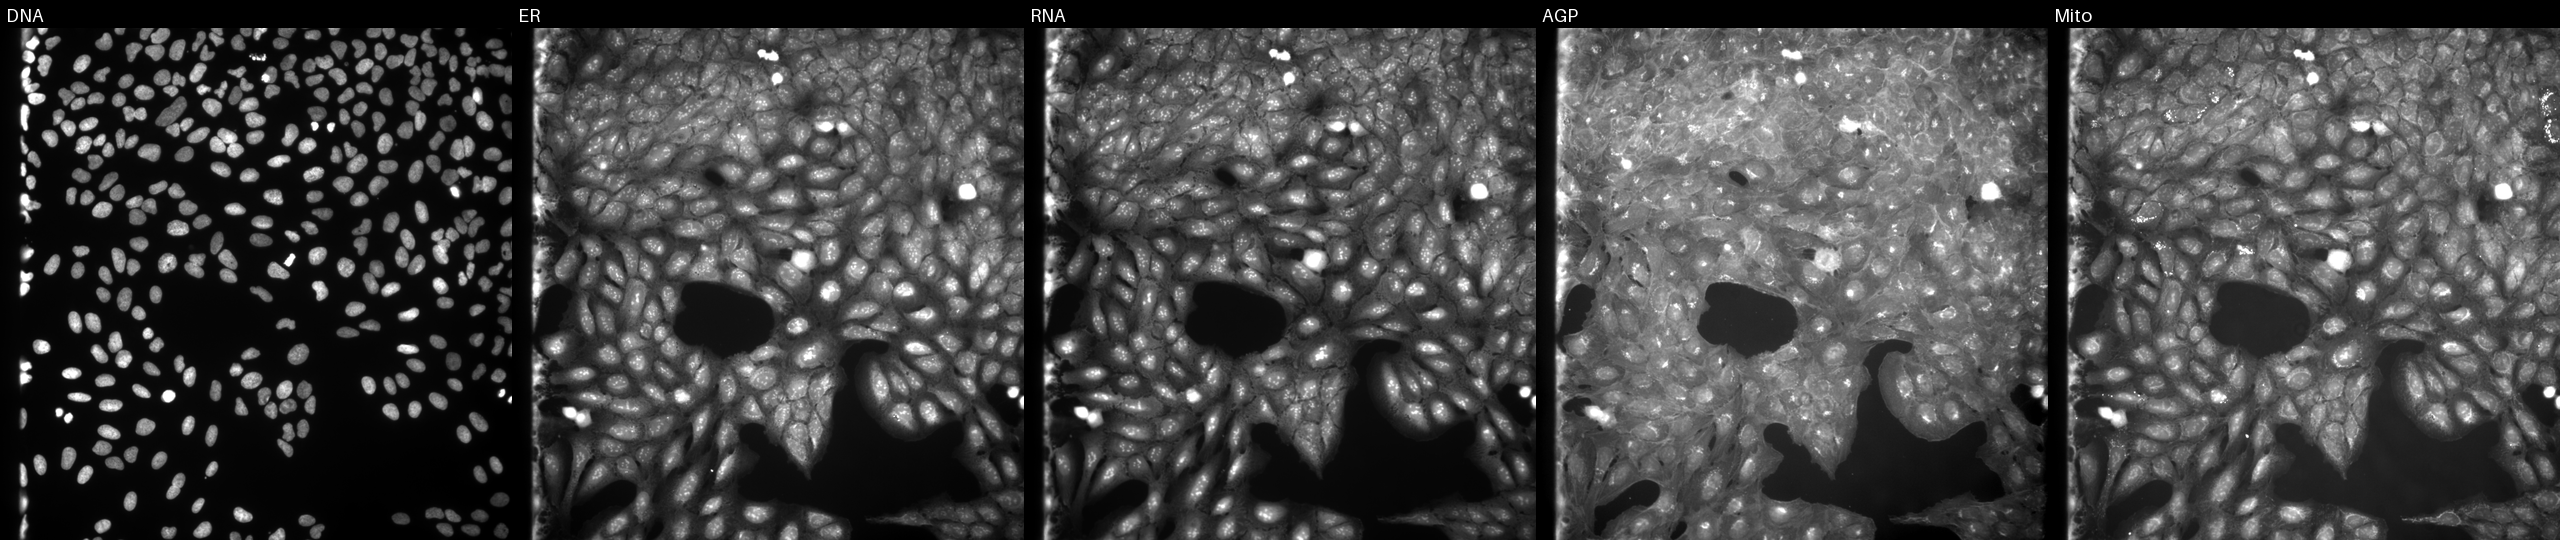
High-content fluorescence microscopy (Cell Painting). Cell line: U2OS. Perturbation: exposed to a small-molecule compound (InChIKey RPDSJPMMXLLMAO-UHFFFAOYSA-N) [SMILES: CCCS(=O)(=O)c1c(S(=O)(=O)CCC)c2cc(CC)ccn2c1C(=O)OC]. Channels (left→right): Hoechst 33342, concanavalin A, SYTO 14, phalloidin and WGA, MitoTracker.